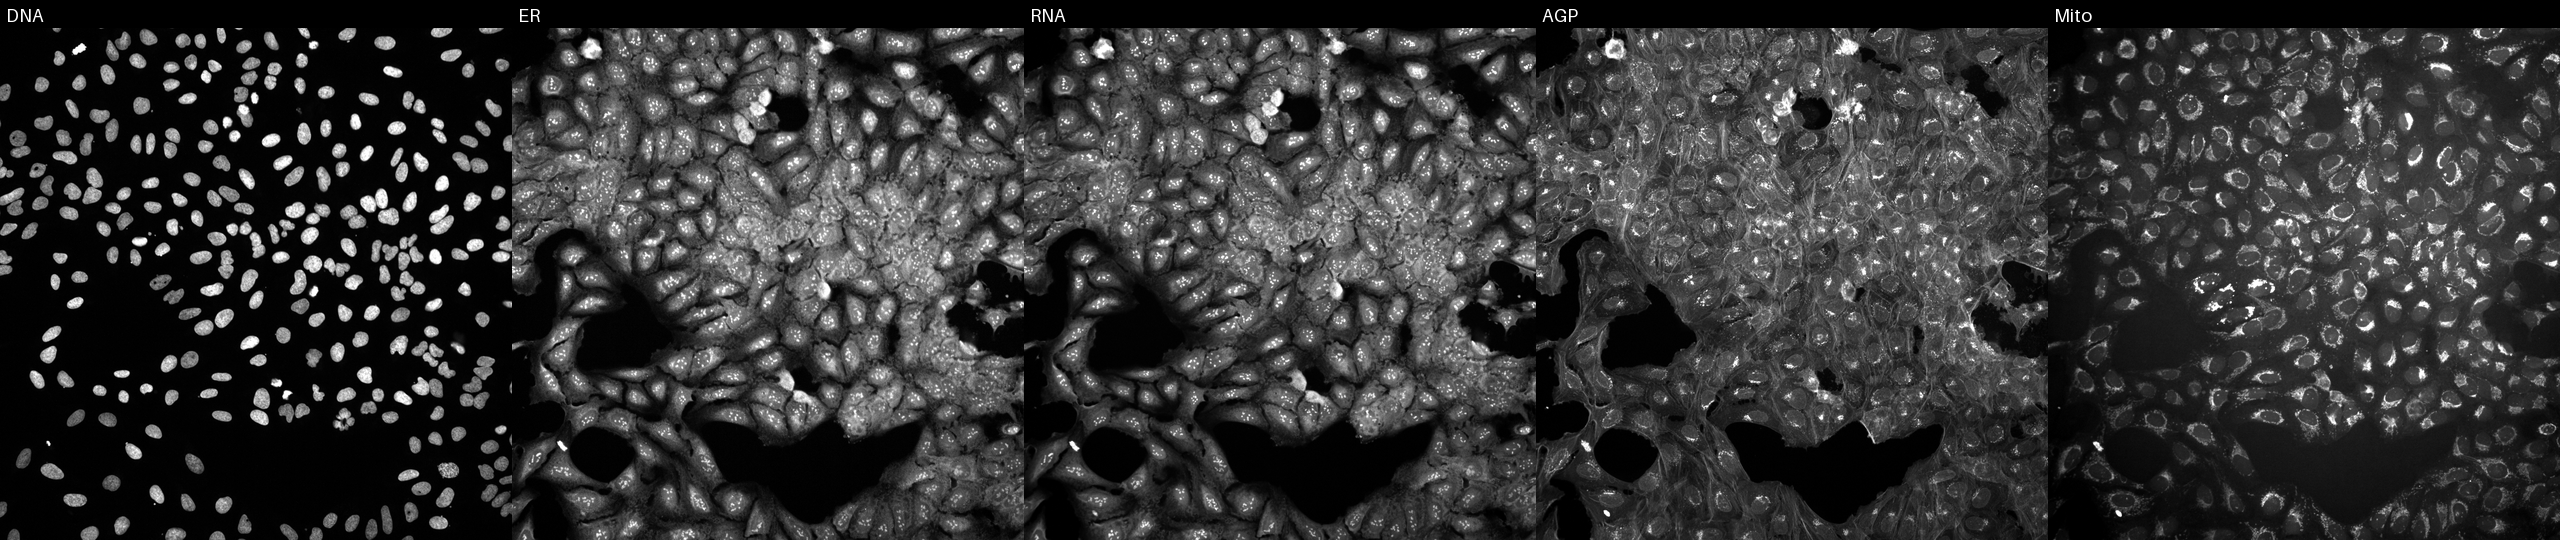
High-content fluorescence microscopy (Cell Painting). Cell line: U2OS. Perturbation: untreated (empty-well control) (JUMP id JCP2022_999999). Channels (left→right): DNA, ER, RNA, AGP, and Mito.